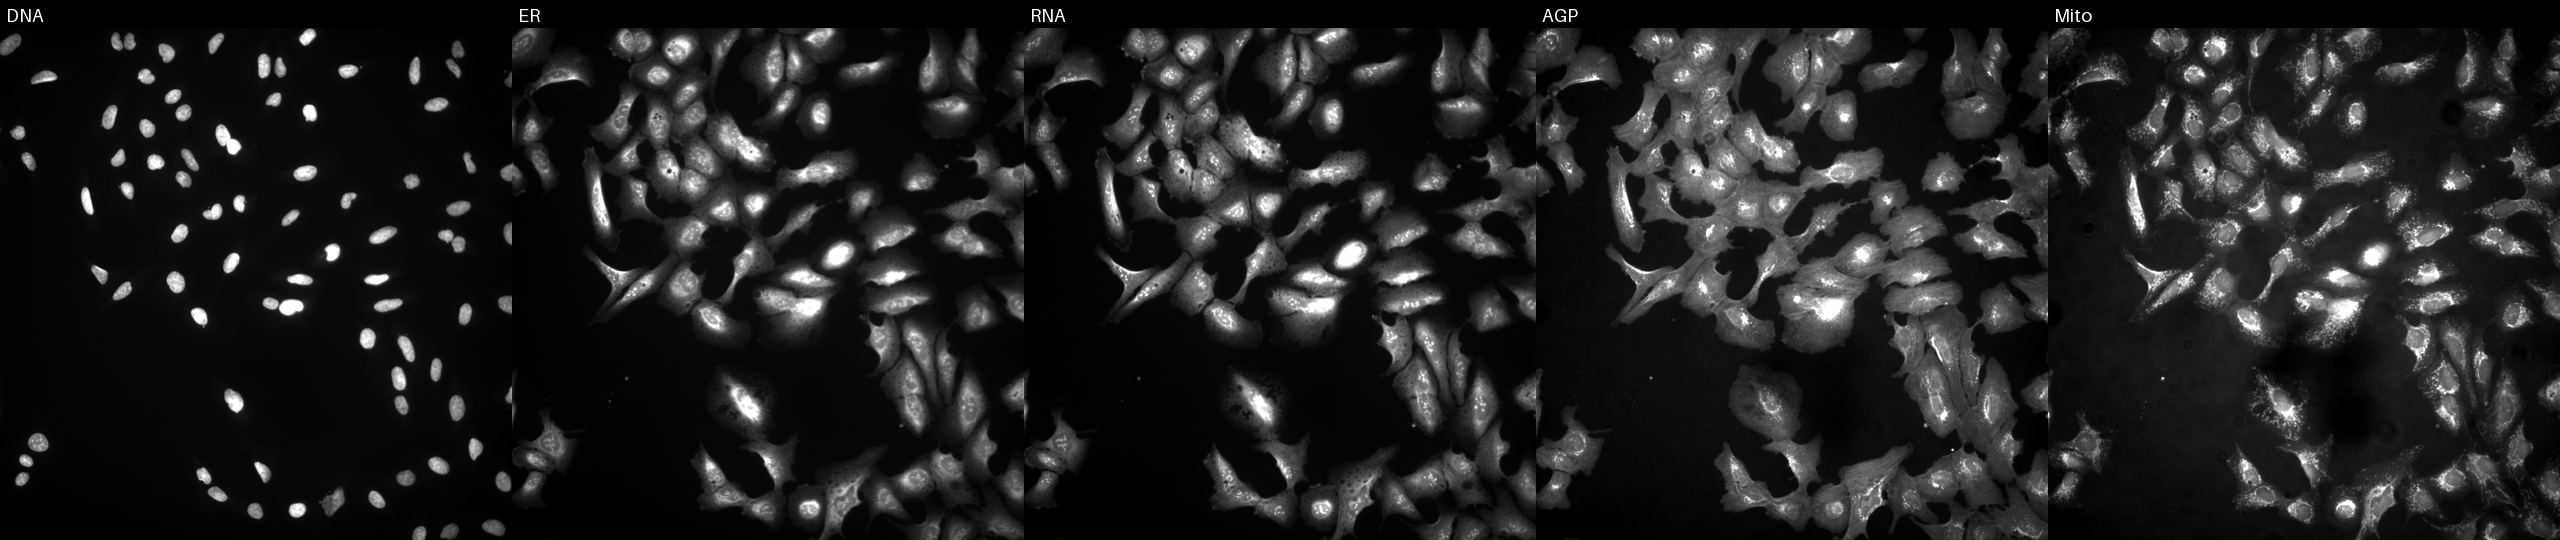
U2OS cells, Cell Painting assay, overexpressing BCL2L15 via ORF transduction (JUMP id JCP2022_909465). Channels (left→right): DNA, ER, RNA, AGP, and Mito. Each panel is percentile-stretched 16-bit fluorescence. Source 4, plate BR00124790, well K17.